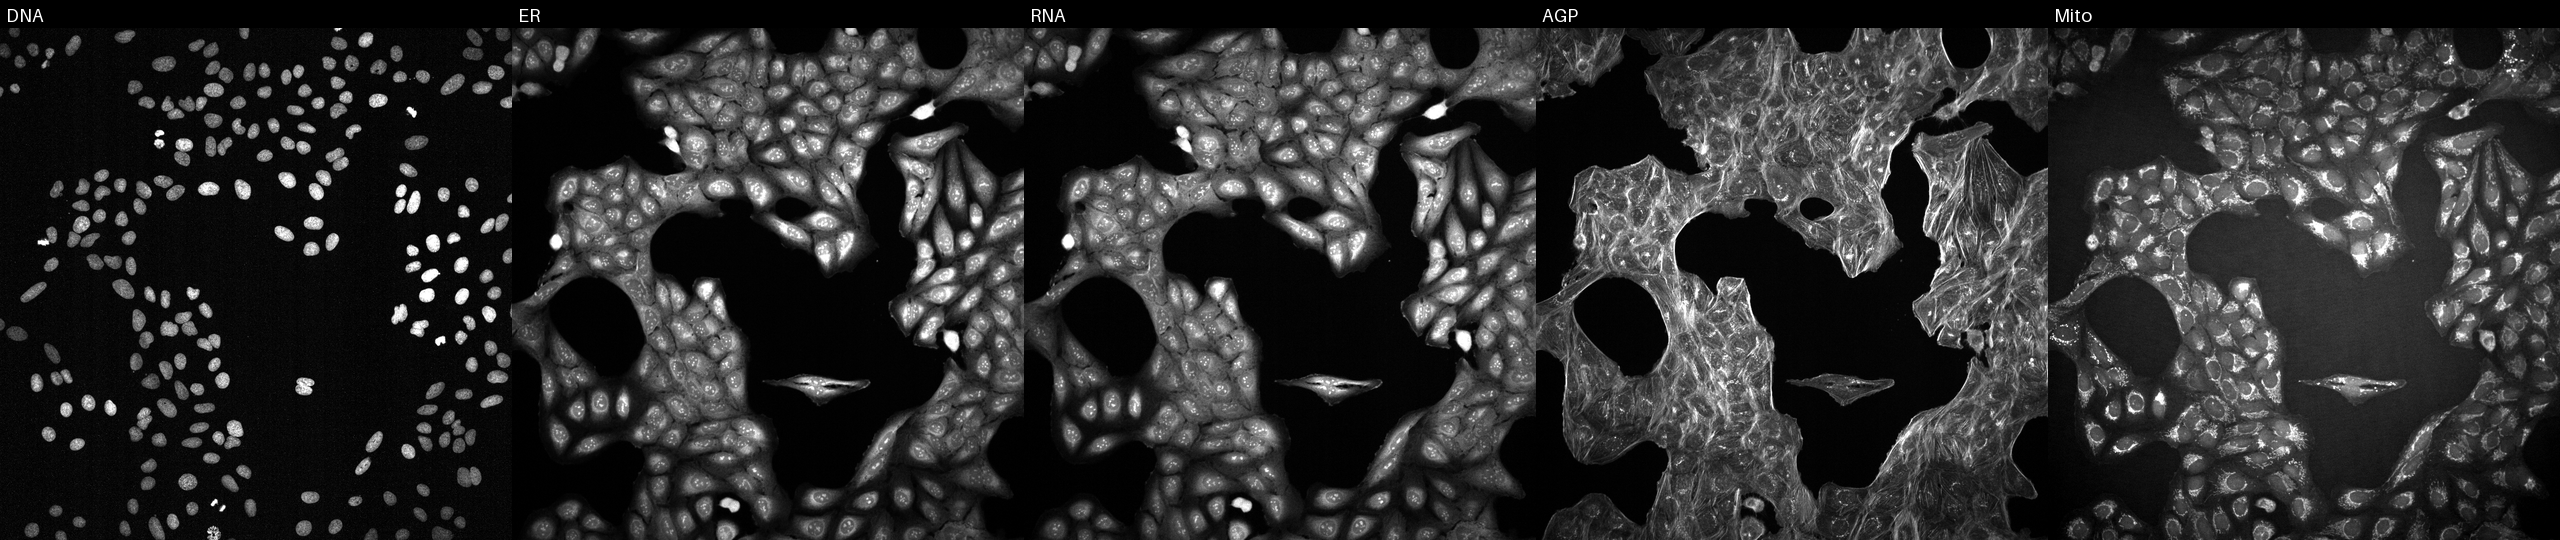
Five-channel Cell Painting image of U2OS cells treated with a small-molecule compound (InChIKey MDKAFDIKYQMOMF-UHFFFAOYSA-N) [SMILES: FC(F)(F)c1cc(NC(=S)Nc2ccc(Br)cc2-c2nn[nH]n2)cc(C(F)(F)F)c1] (JUMP id JCP2022_053409). Panels show, left to right, DNA, ER, RNA, AGP, and Mito. Source 2, plate 1053599503, well G01.